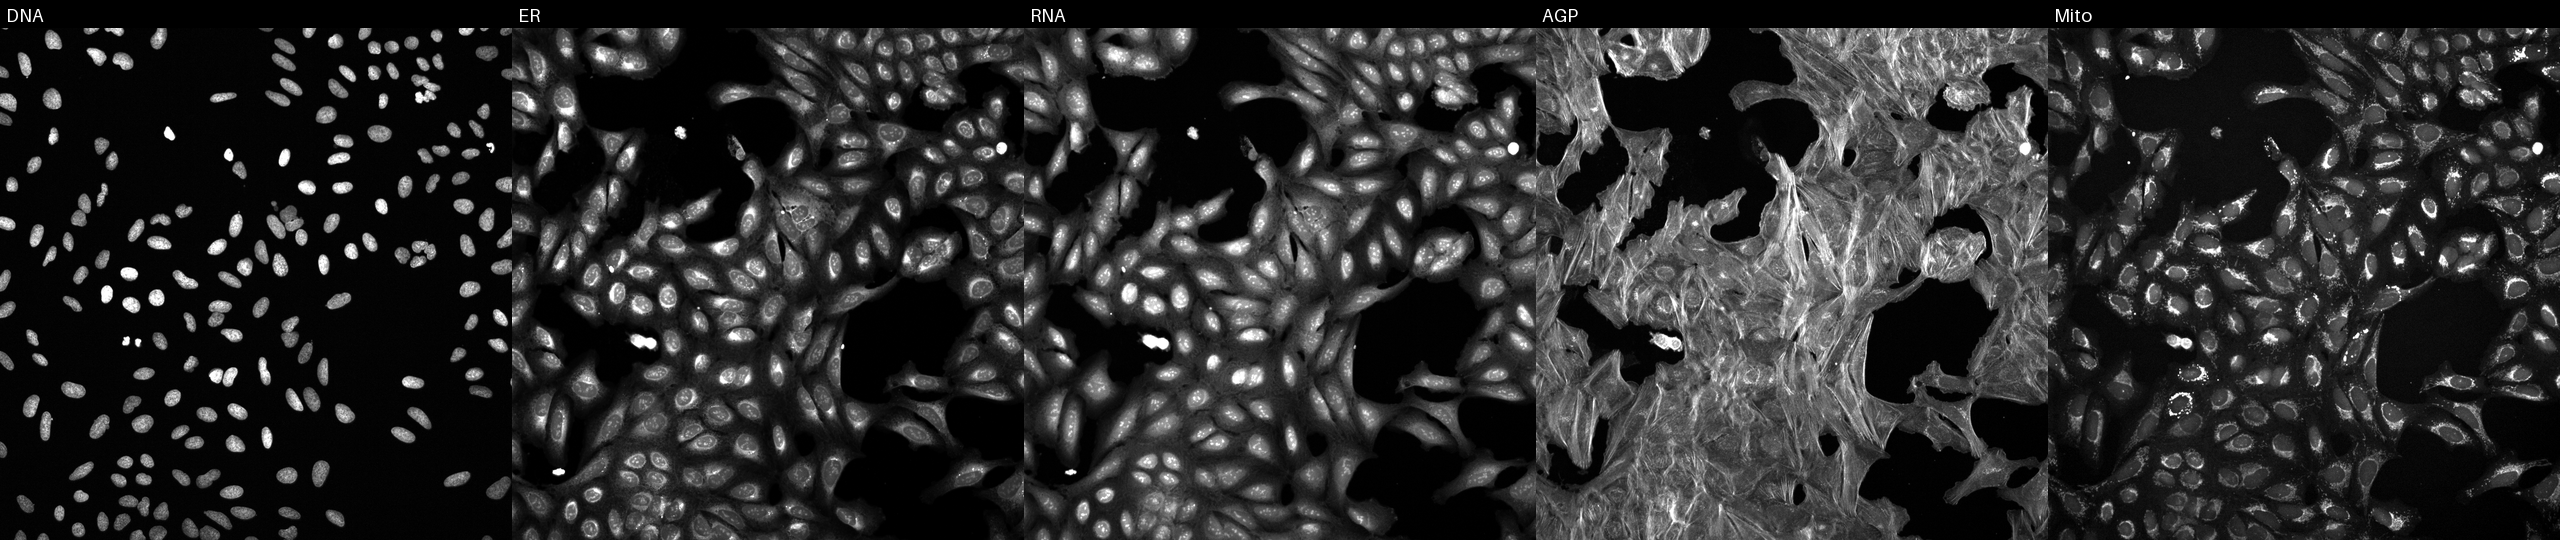
JUMP Cell Painting — TARGET2 plate. U2OS cells perturbed with a small-molecule compound (InChIKey ZRALSGWEFCBTJO-UHFFFAOYSA-N). Channels (left→right): Hoechst 33342, concanavalin A, SYTO 14, phalloidin and WGA, MitoTracker.